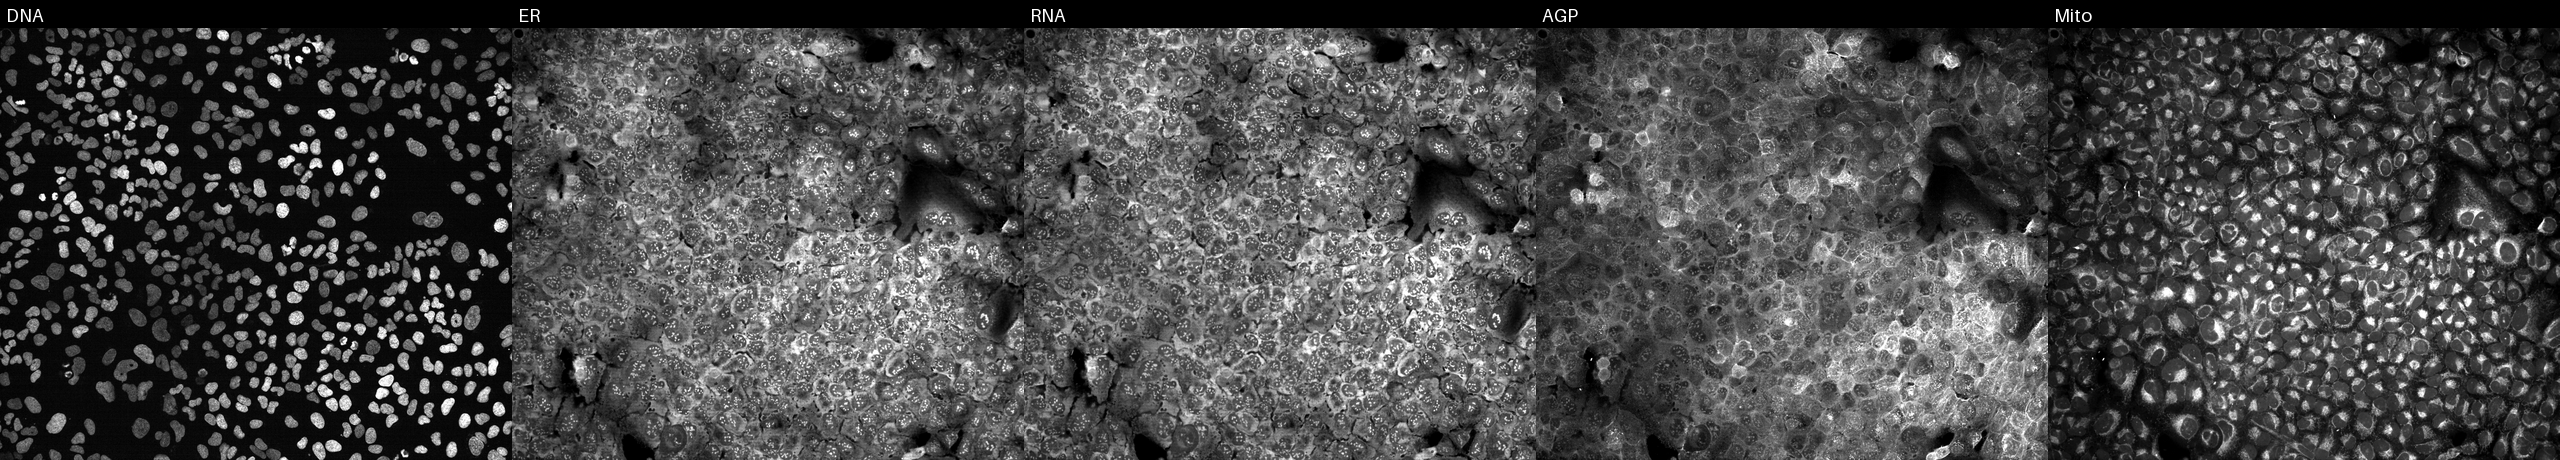
Five-channel Cell Painting image of U2OS cells following CRISPR knockout of TIMP2. The five panels, left to right, show DNA (nuclei); ER (endoplasmic reticulum); RNA (nucleoli and cytoplasmic RNA); AGP (actin cytoskeleton, Golgi, and plasma membrane); Mito (mitochondria). Source 13, plate CP-CC9-R4-04, well H04.